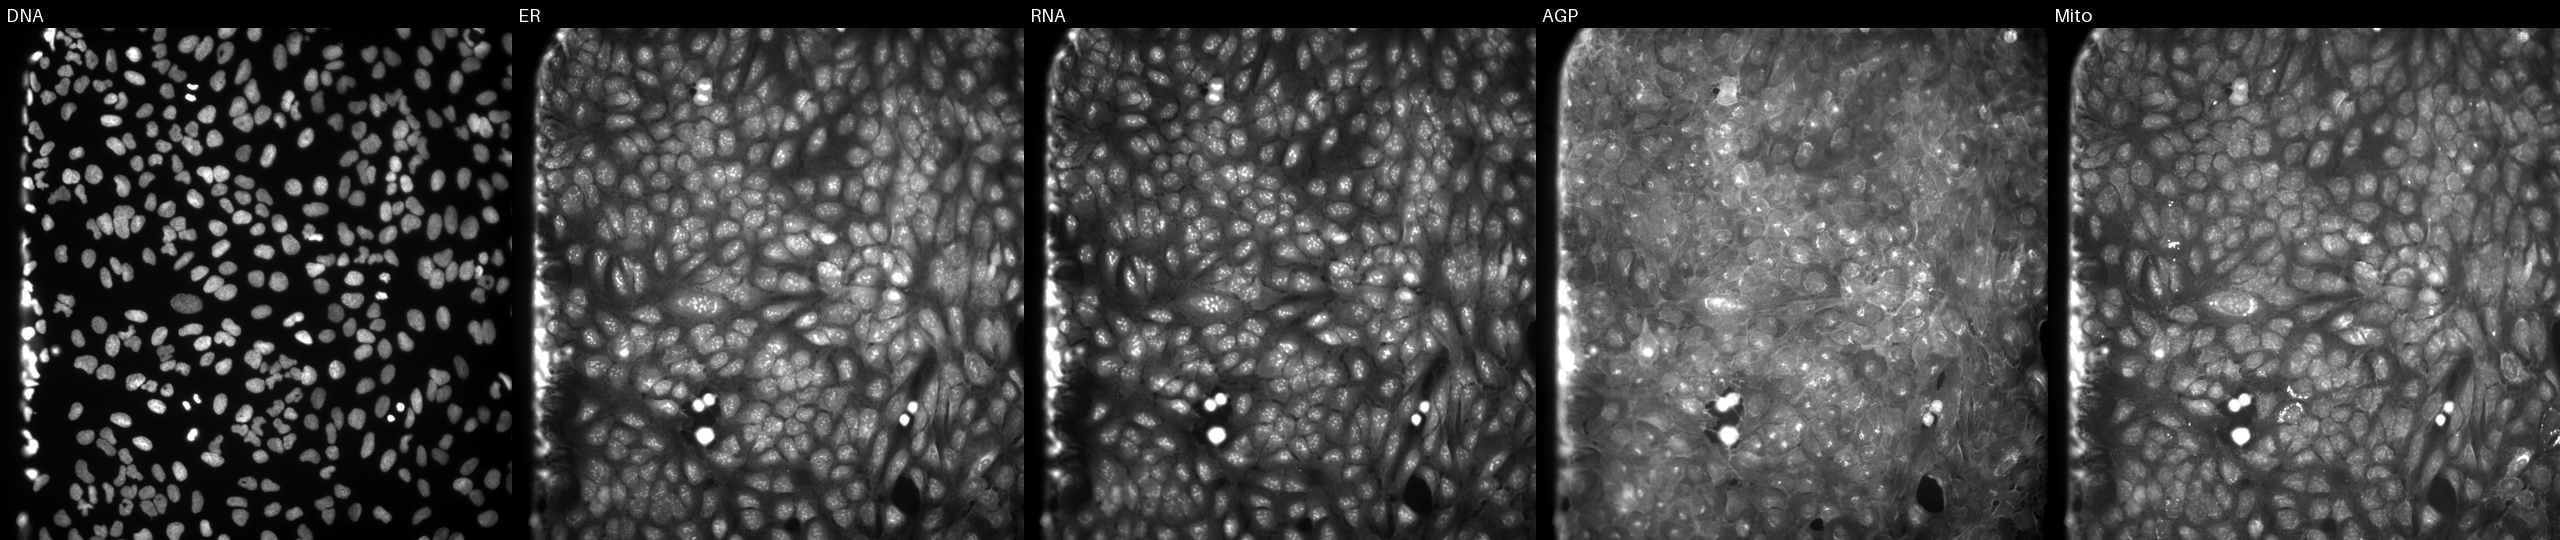
High-content fluorescence microscopy (Cell Painting). Cell line: U2OS. Perturbation: exposed to DMSO alone as a negative control (JUMP id JCP2022_033924). Panels show, left to right, Hoechst 33342, concanavalin A, SYTO 14, phalloidin and WGA, MitoTracker.